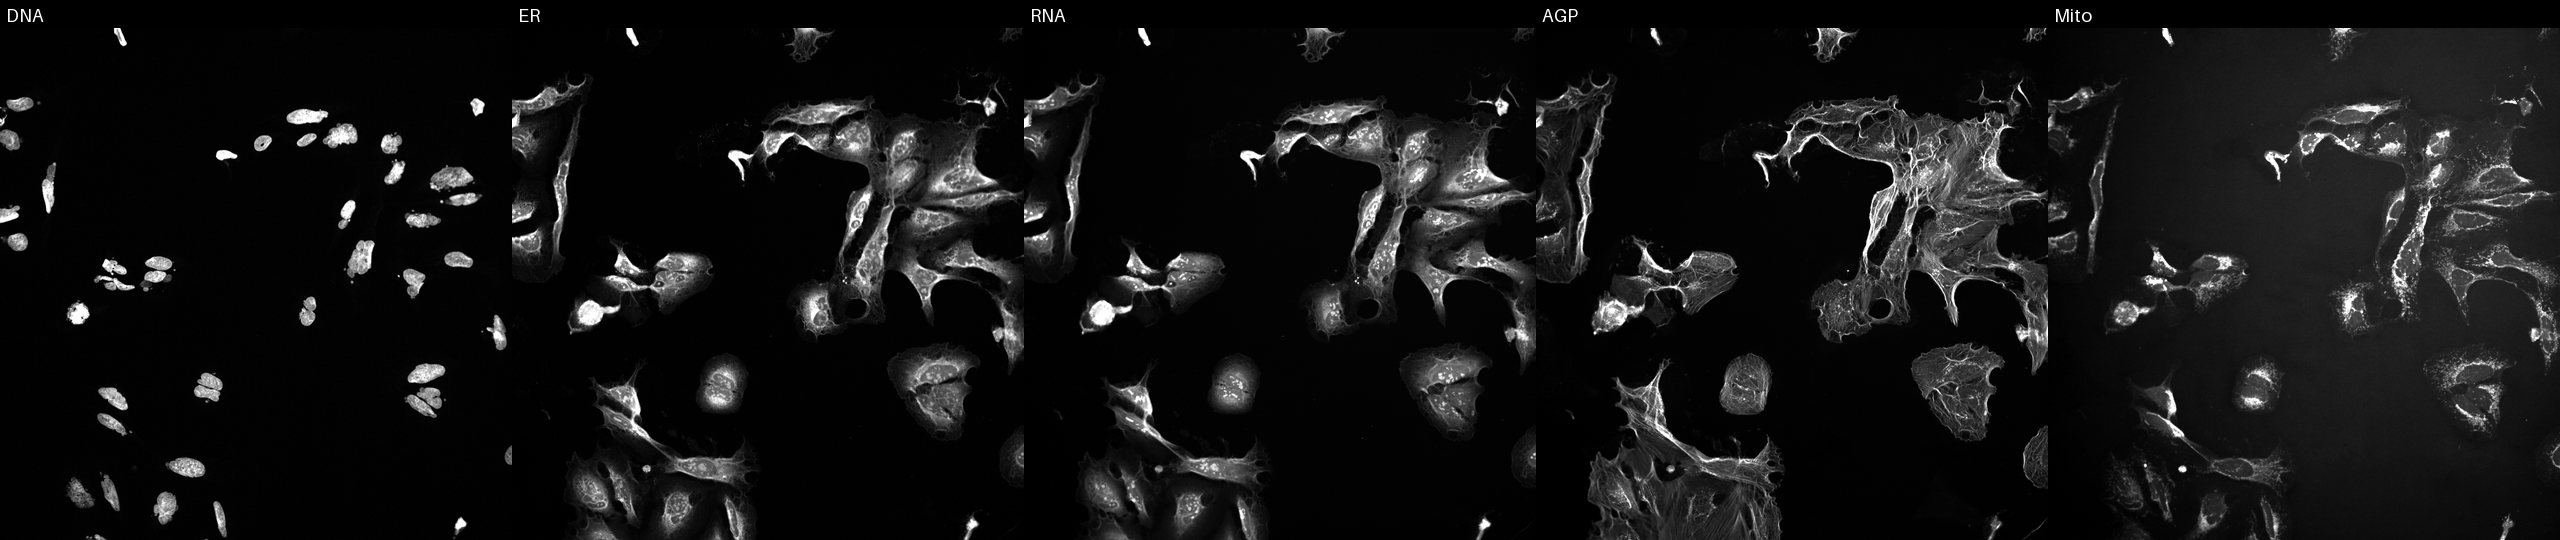
JUMP Cell Painting — TARGET2 plate. U2OS cells exposed to a small-molecule compound (InChIKey KRBSMMVJJVHVCB-UHFFFAOYSA-N). The five panels, left to right, show Hoechst 33342, concanavalin A, SYTO 14, phalloidin and WGA, MitoTracker. Source 10, plate Dest210726-160150, well J14.